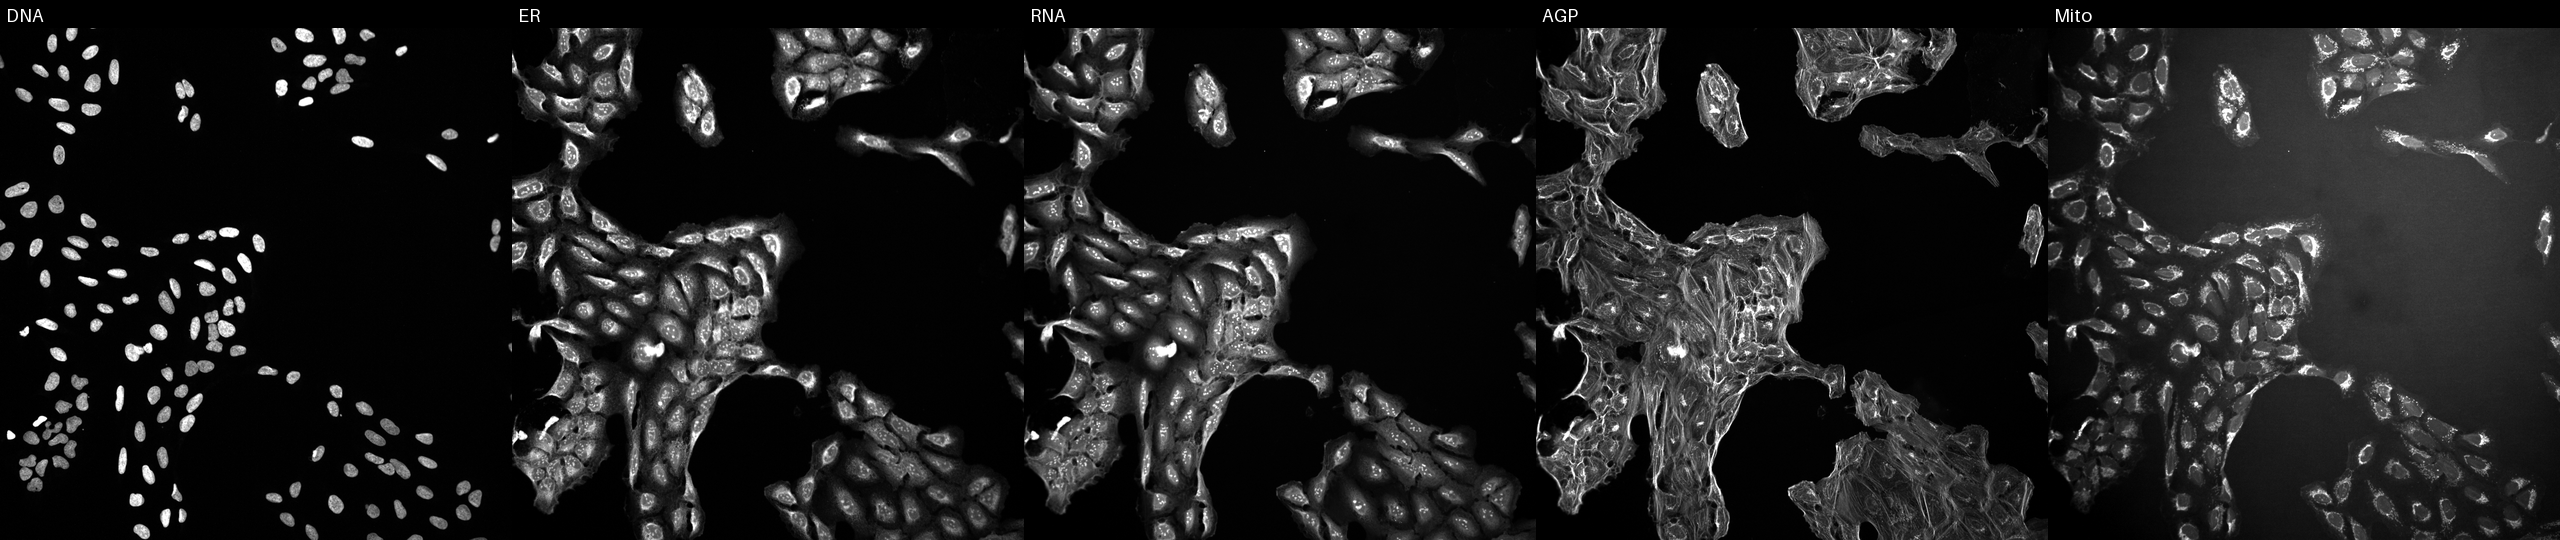
From left to right: DNA (nuclei); ER (endoplasmic reticulum); RNA (nucleoli and cytoplasmic RNA); AGP (actin cytoskeleton, Golgi, and plasma membrane); Mito (mitochondria). U2OS osteosarcoma cells perturbed with a small-molecule compound (InChIKey GYYRMJMXXLJZAB-UHFFFAOYSA-N). Cell Painting assay, JUMP-CP dataset.